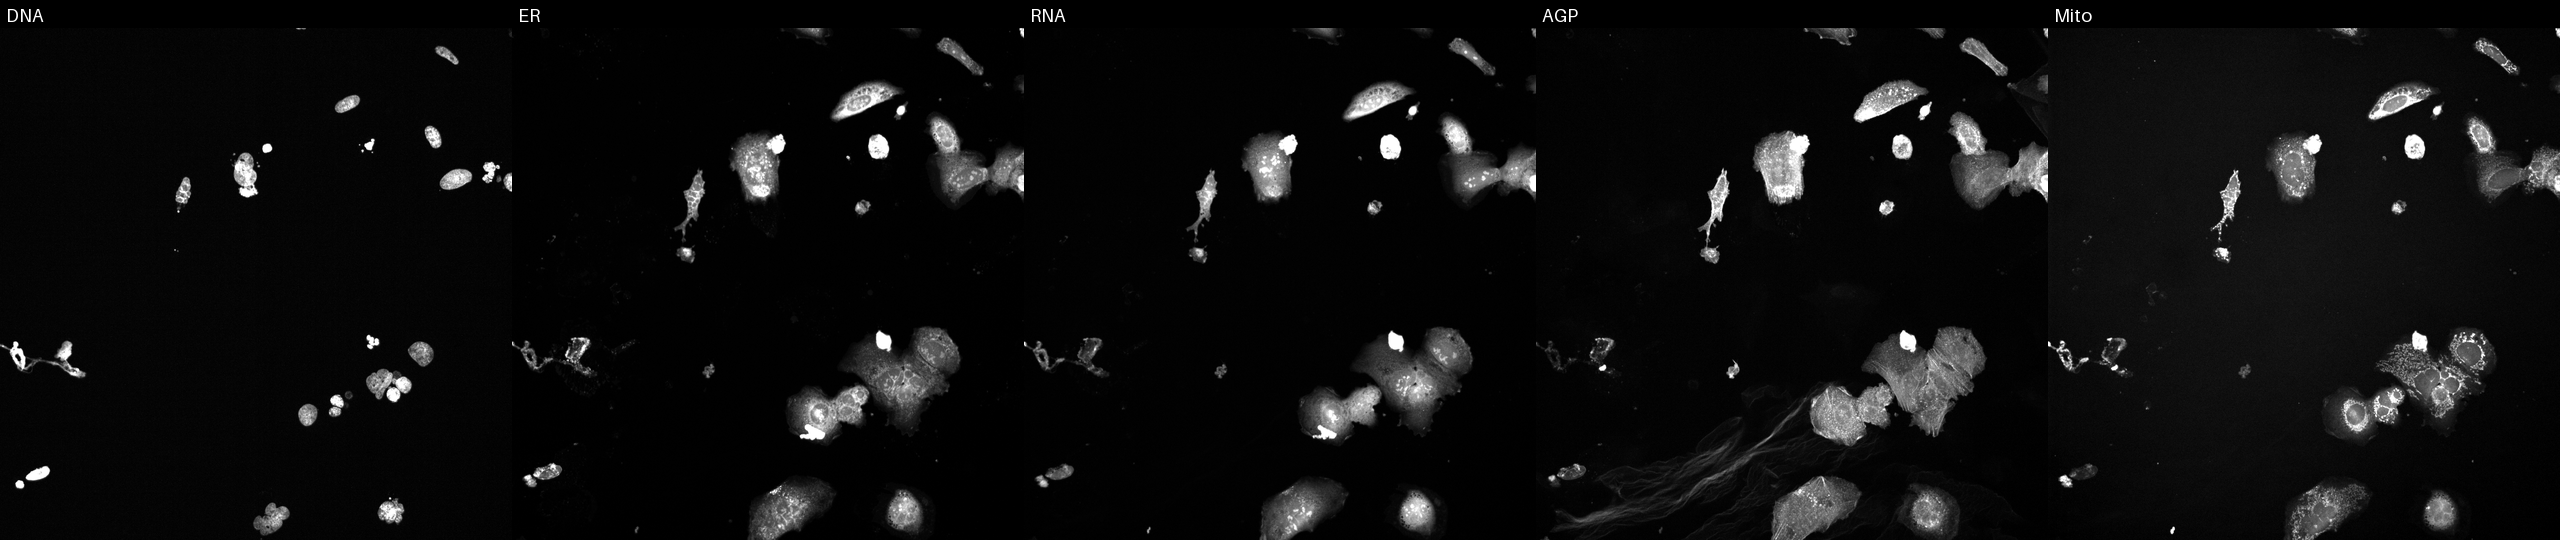
This image strip shows the five Cell Painting channels for a single field of U2OS cells exposed to a small-molecule compound (InChIKey MTJHLONVHHPNSI-UHFFFAOYSA-N). Panels show, left to right, DNA, ER, RNA, AGP, and Mito.